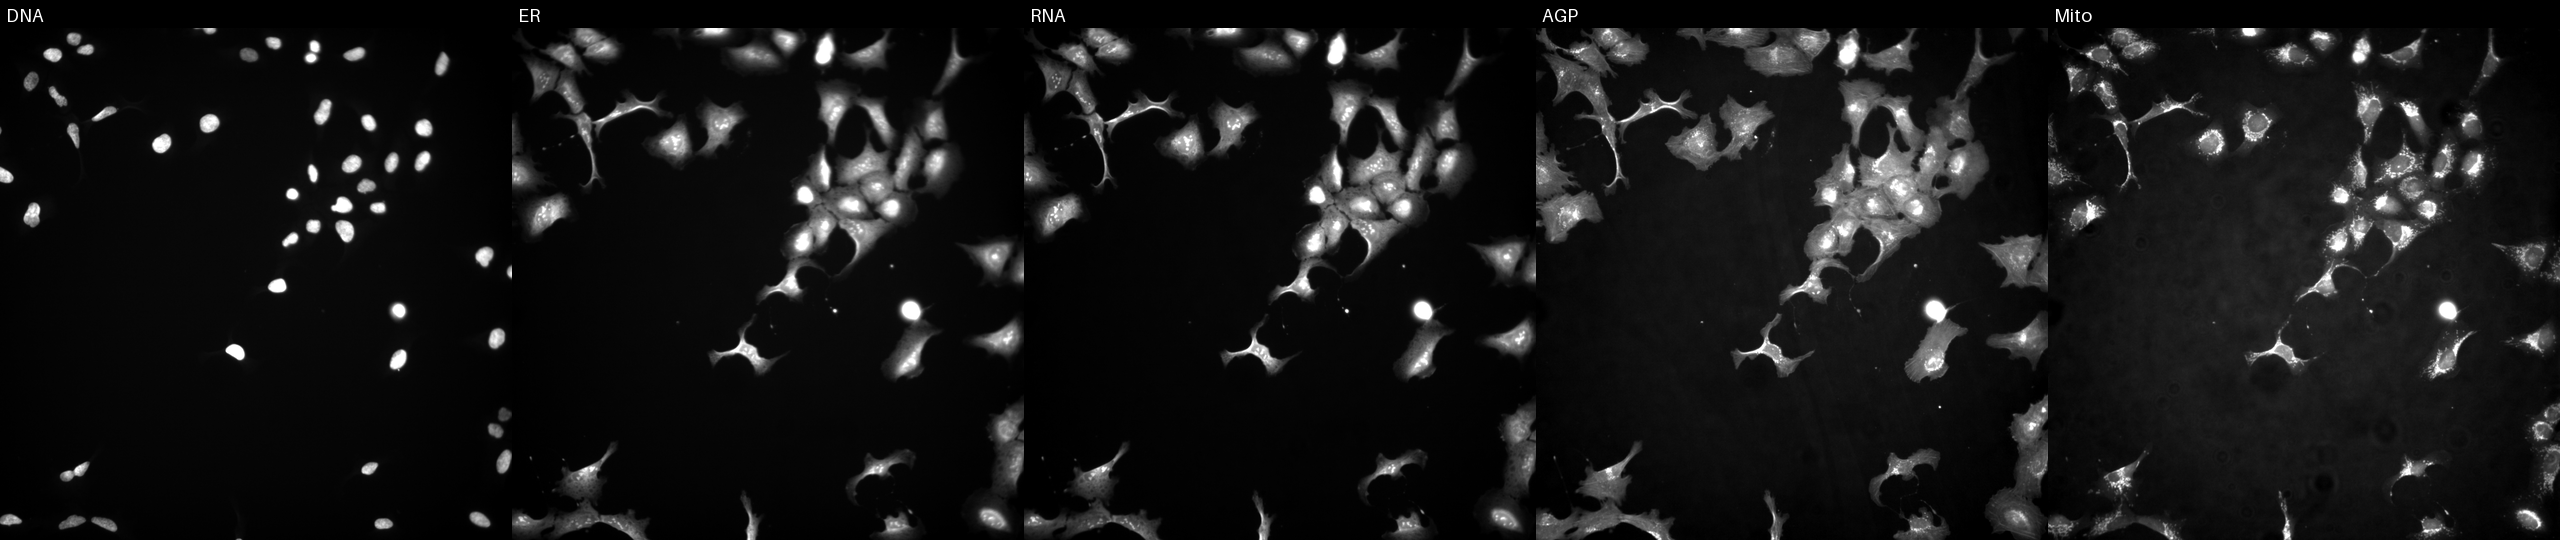
This image strip shows the five Cell Painting channels for a single field of U2OS cells with ZNF610 overexpressed (ORF). The five panels, left to right, show Hoechst 33342, concanavalin A, SYTO 14, phalloidin and WGA, MitoTracker. Source 4, plate BR00117035, well B21.